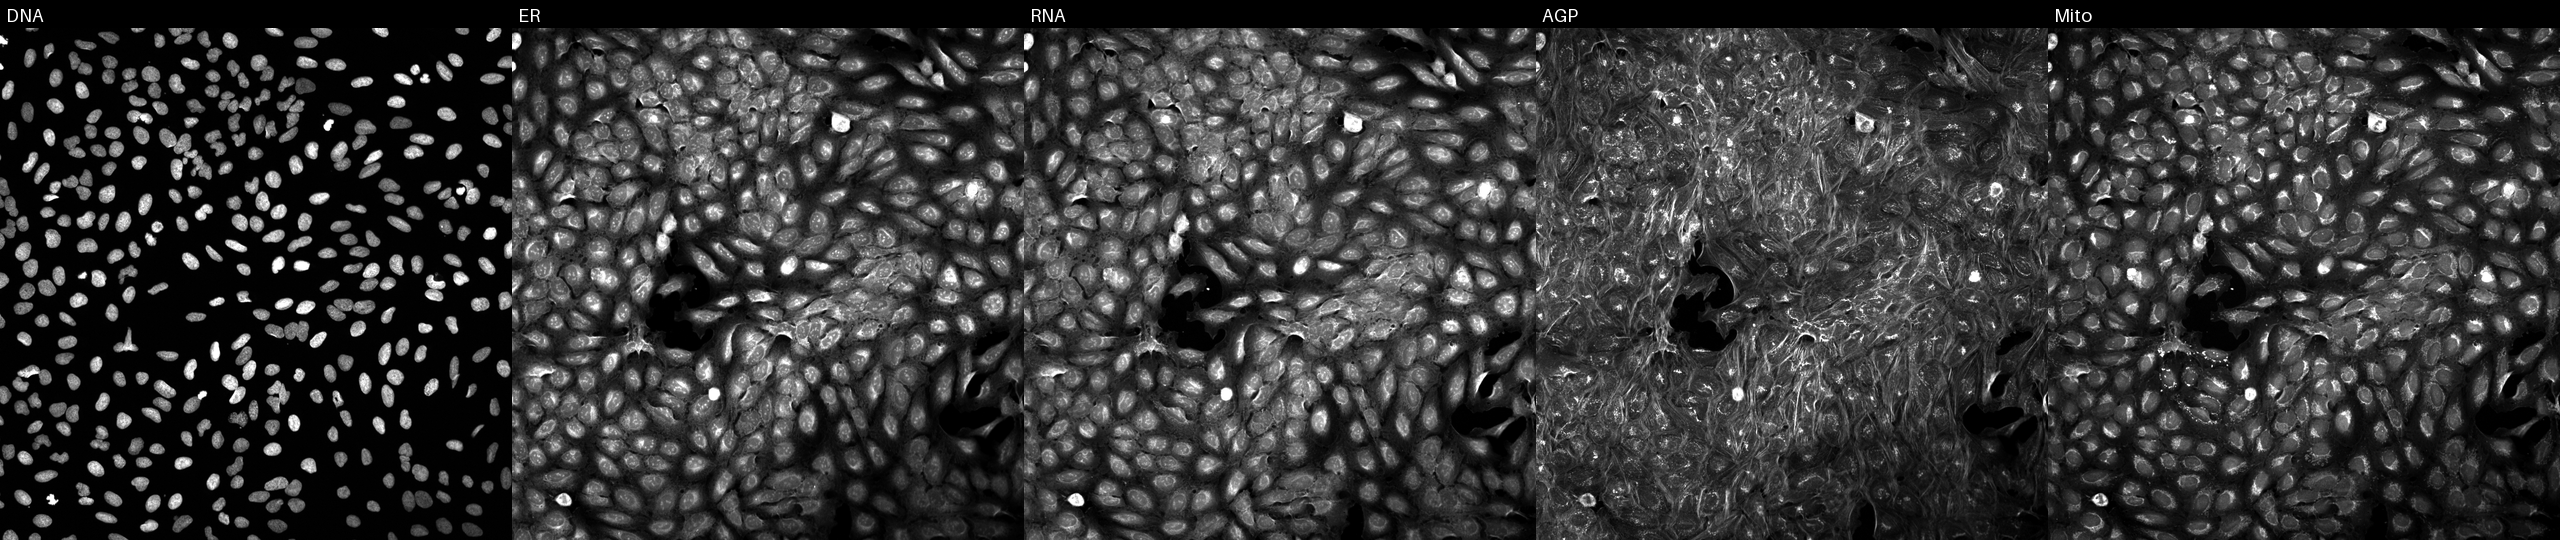
Five-channel Cell Painting image of U2OS cells exposed to a small-molecule compound (InChIKey LMKDINSRXYJRHM-UHFFFAOYSA-N). Panels show, left to right, DNA (nuclei); ER (endoplasmic reticulum); RNA (nucleoli and cytoplasmic RNA); AGP (actin cytoskeleton, Golgi, and plasma membrane); Mito (mitochondria).